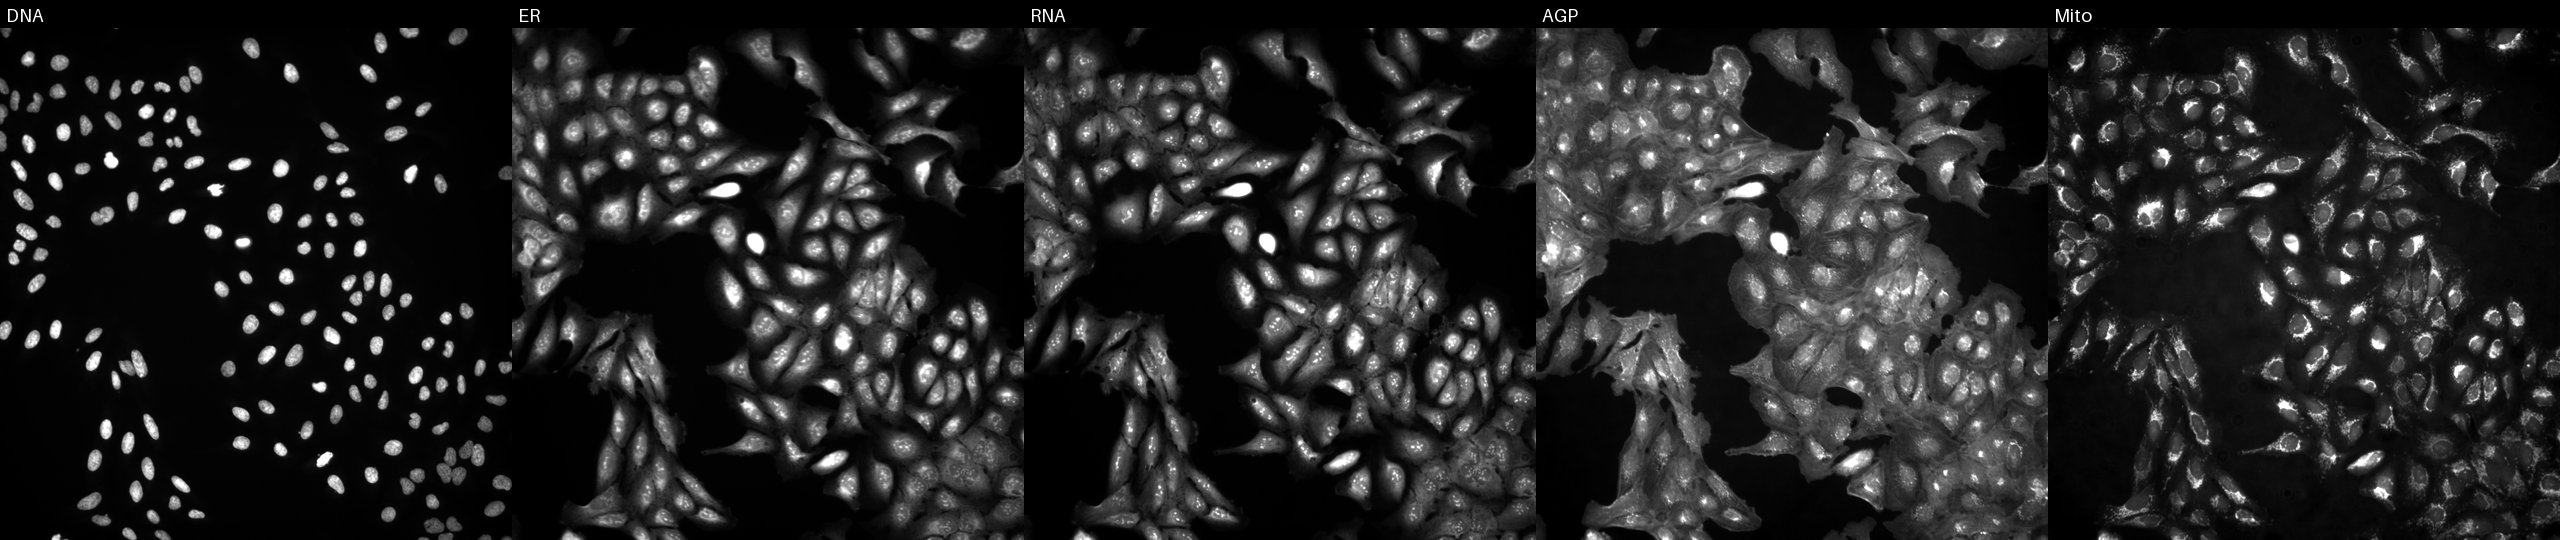
JUMP Cell Painting — ORF plate. U2OS cells in an empty control well (no perturbation) (JUMP id JCP2022_999999). Panels show, left to right, DNA (nuclei); ER (endoplasmic reticulum); RNA (nucleoli and cytoplasmic RNA); AGP (actin cytoskeleton, Golgi, and plasma membrane); Mito (mitochondria).